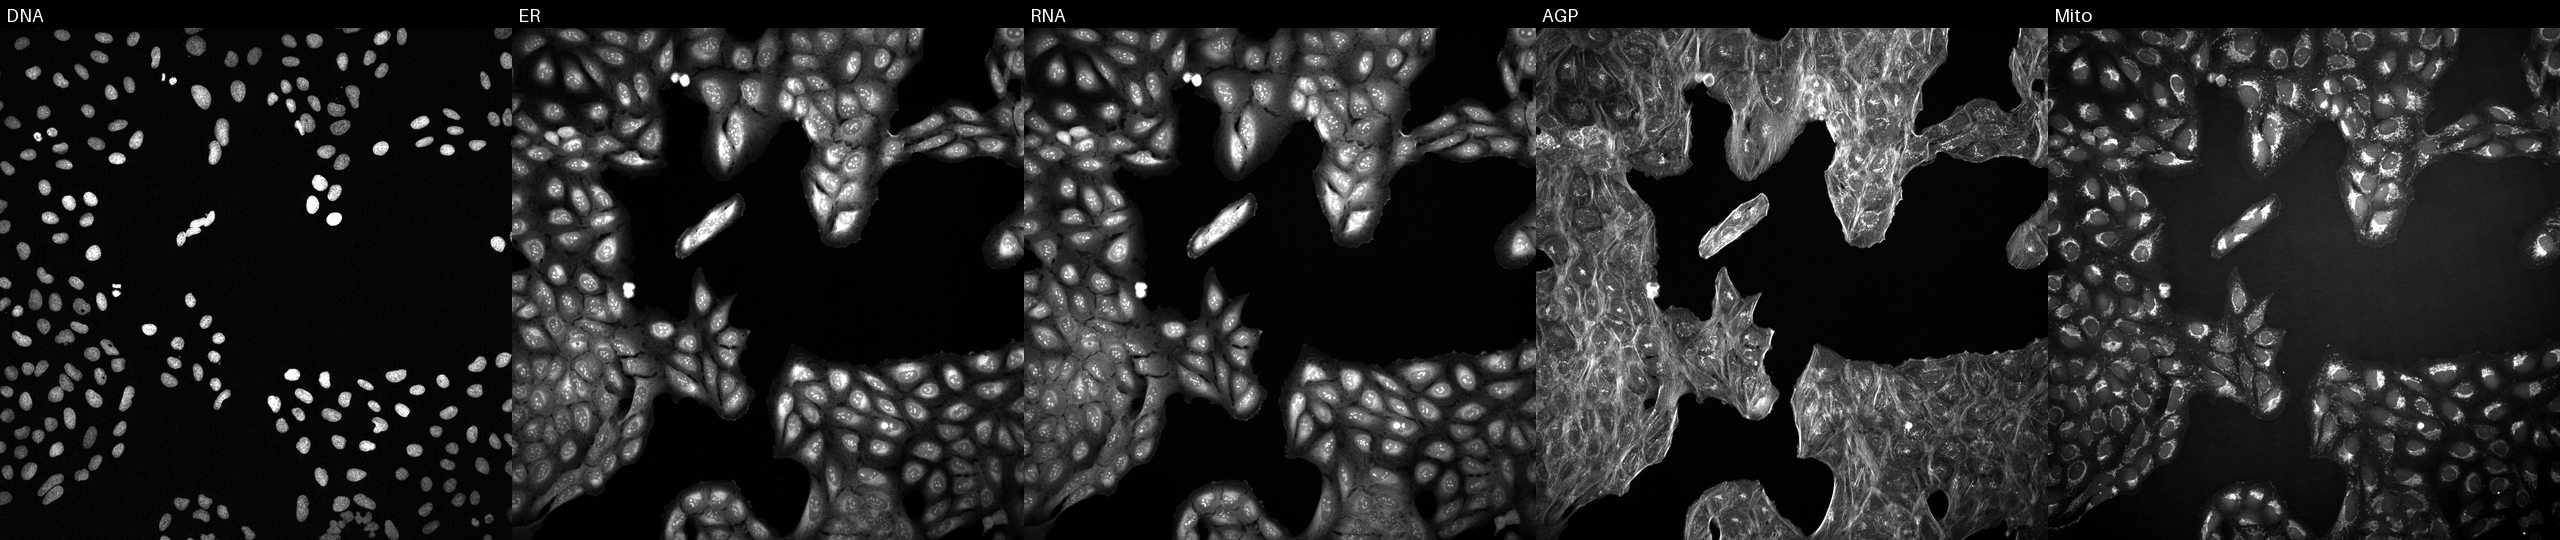
U2OS cells, Cell Painting assay, treated with a small-molecule compound (JUMP id JCP2022_090051). Panels show, left to right, DNA (nuclei); ER (endoplasmic reticulum); RNA (nucleoli and cytoplasmic RNA); AGP (actin cytoskeleton, Golgi, and plasma membrane); Mito (mitochondria). Each panel is percentile-stretched 16-bit fluorescence.